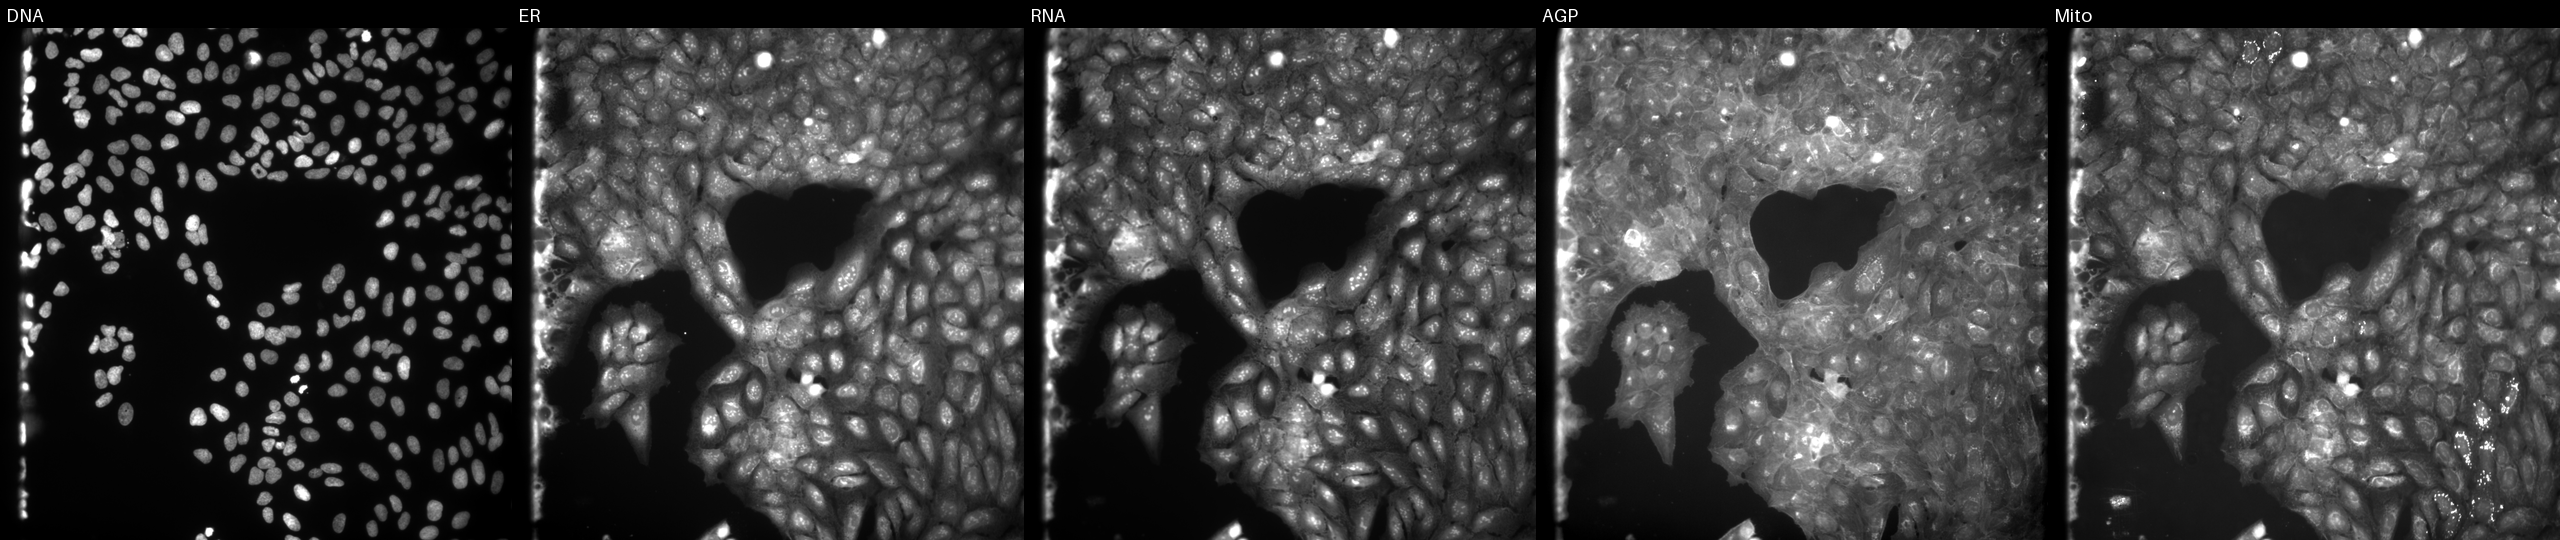
JUMP Cell Painting — COMPOUND plate. U2OS cells perturbed with a small-molecule compound (InChIKey XIRWIGNDFJZMAI-UHFFFAOYSA-N) [SMILES: C=CCOc1c(Br)cc(C=c2c(=C)[nH]oc2=O)cc1OC] (JUMP id JCP2022_103906). Panels show, left to right, Hoechst 33342, concanavalin A, SYTO 14, phalloidin and WGA, MitoTracker.